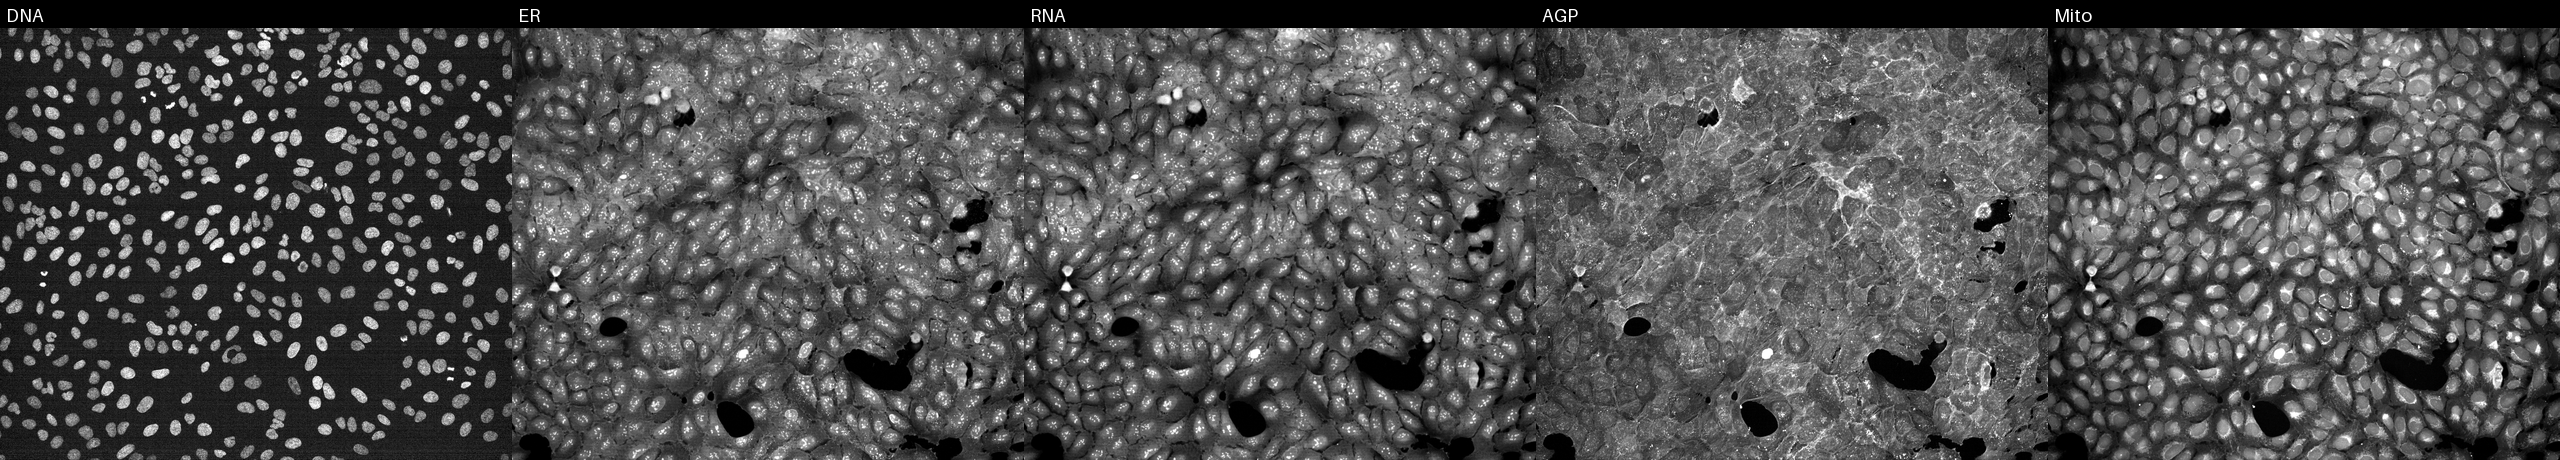
This image strip shows the five Cell Painting channels for a single field of U2OS cells exposed to a small-molecule compound (InChIKey DXZRBHUCOHBAHP-UHFFFAOYSA-N) (JUMP id JCP2022_018899). Panels show, left to right, Hoechst 33342, concanavalin A, SYTO 14, phalloidin and WGA, MitoTracker. Source 7, plate CP1-SC1-25, well C13.